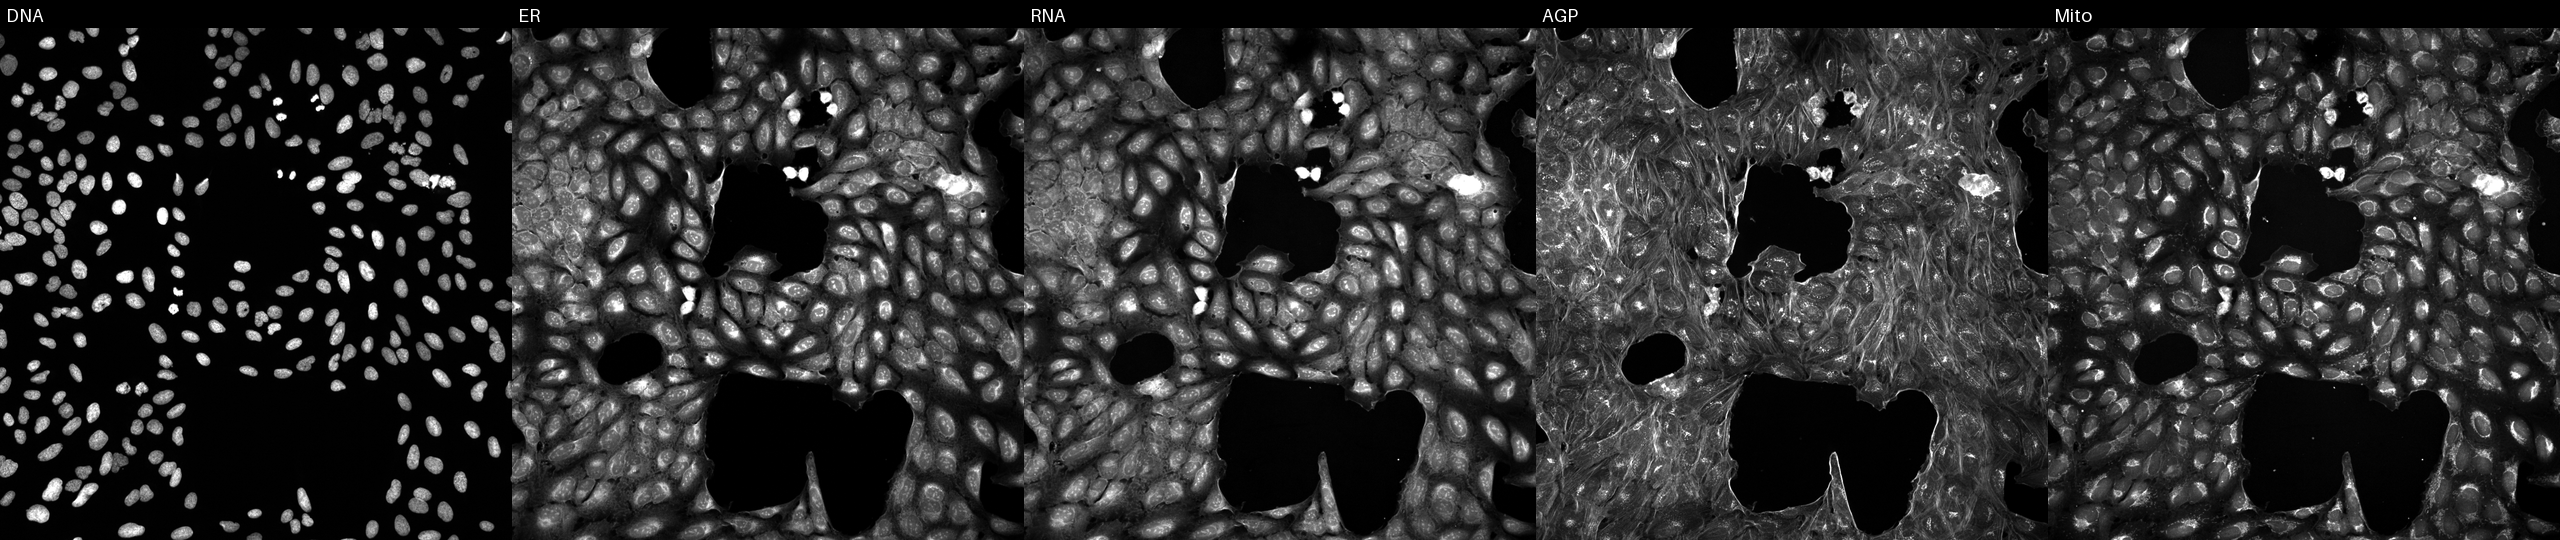
High-content fluorescence microscopy (Cell Painting). Cell line: U2OS. Perturbation: treated with a small-molecule compound (InChIKey PHSPJQZRQAJPPF-UHFFFAOYSA-N) [SMILES: CNCCc1c[nH]cn1] (JUMP id JCP2022_068660). From left to right: Hoechst 33342, concanavalin A, SYTO 14, phalloidin and WGA, MitoTracker.